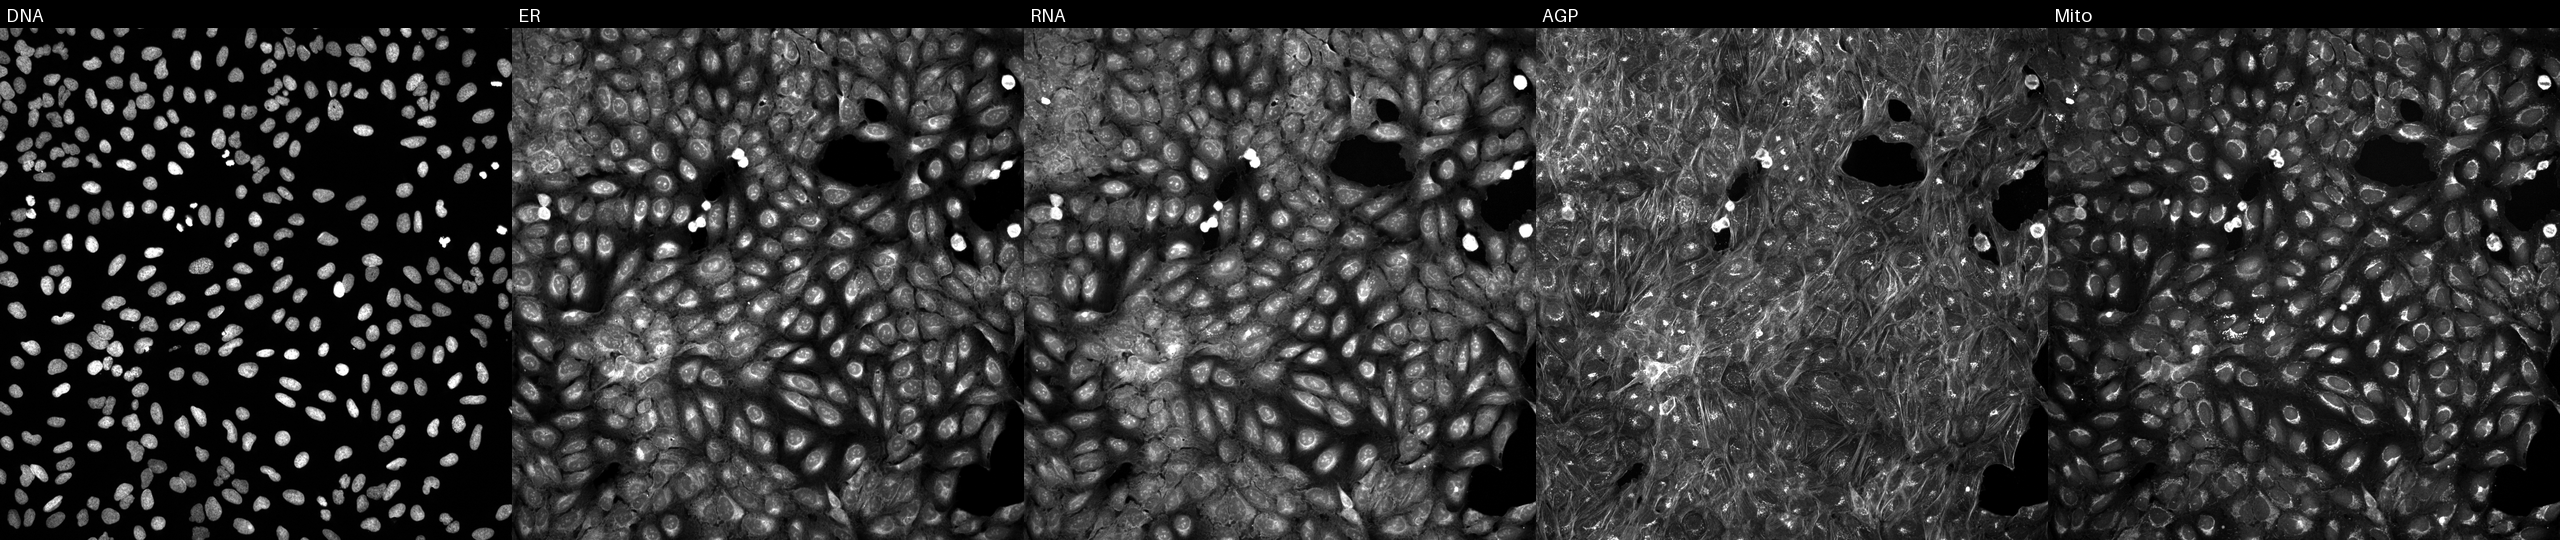
High-content fluorescence microscopy (Cell Painting). Cell line: U2OS. Perturbation: exposed to a small-molecule compound [SMILES: O=C1CCc2cc(OCCCCc3nnnn3C3CCCCC3)ccc2N1]. The five panels, left to right, show DNA, ER, RNA, AGP, and Mito. Source 5, plate ACPJUM051, well E24.